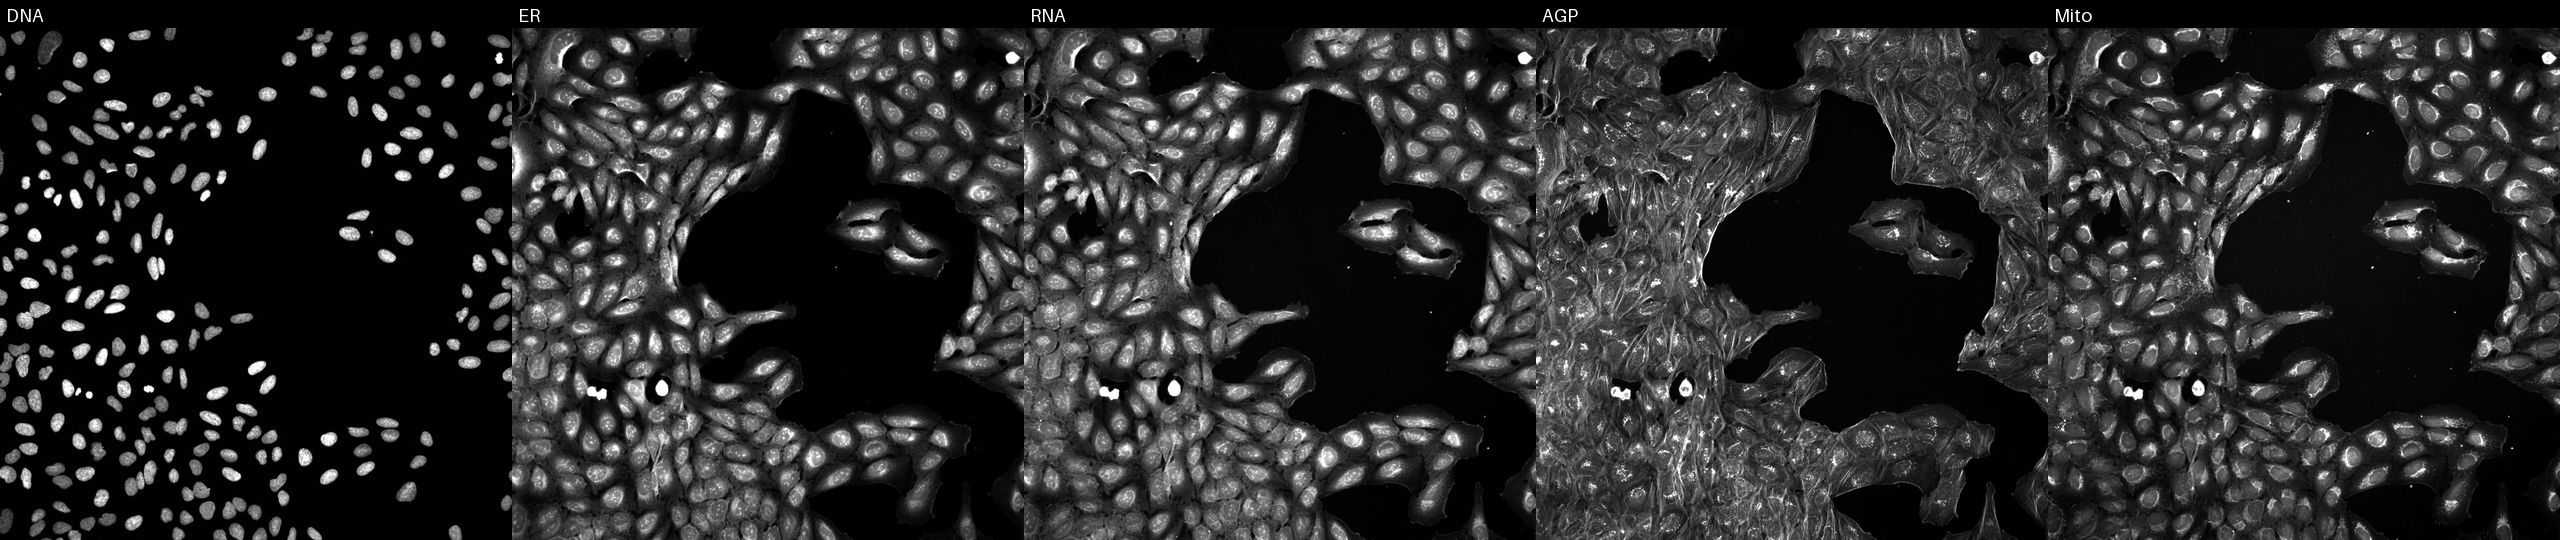
JUMP Cell Painting — COMPOUND plate. U2OS cells perturbed with a small-molecule compound (InChIKey BKCMHFATARCKAM-UHFFFAOYSA-N) (JUMP id JCP2022_006873). Channels (left→right): Hoechst 33342, concanavalin A, SYTO 14, phalloidin and WGA, MitoTracker. Source 5, plate APTJUM106, well A17.